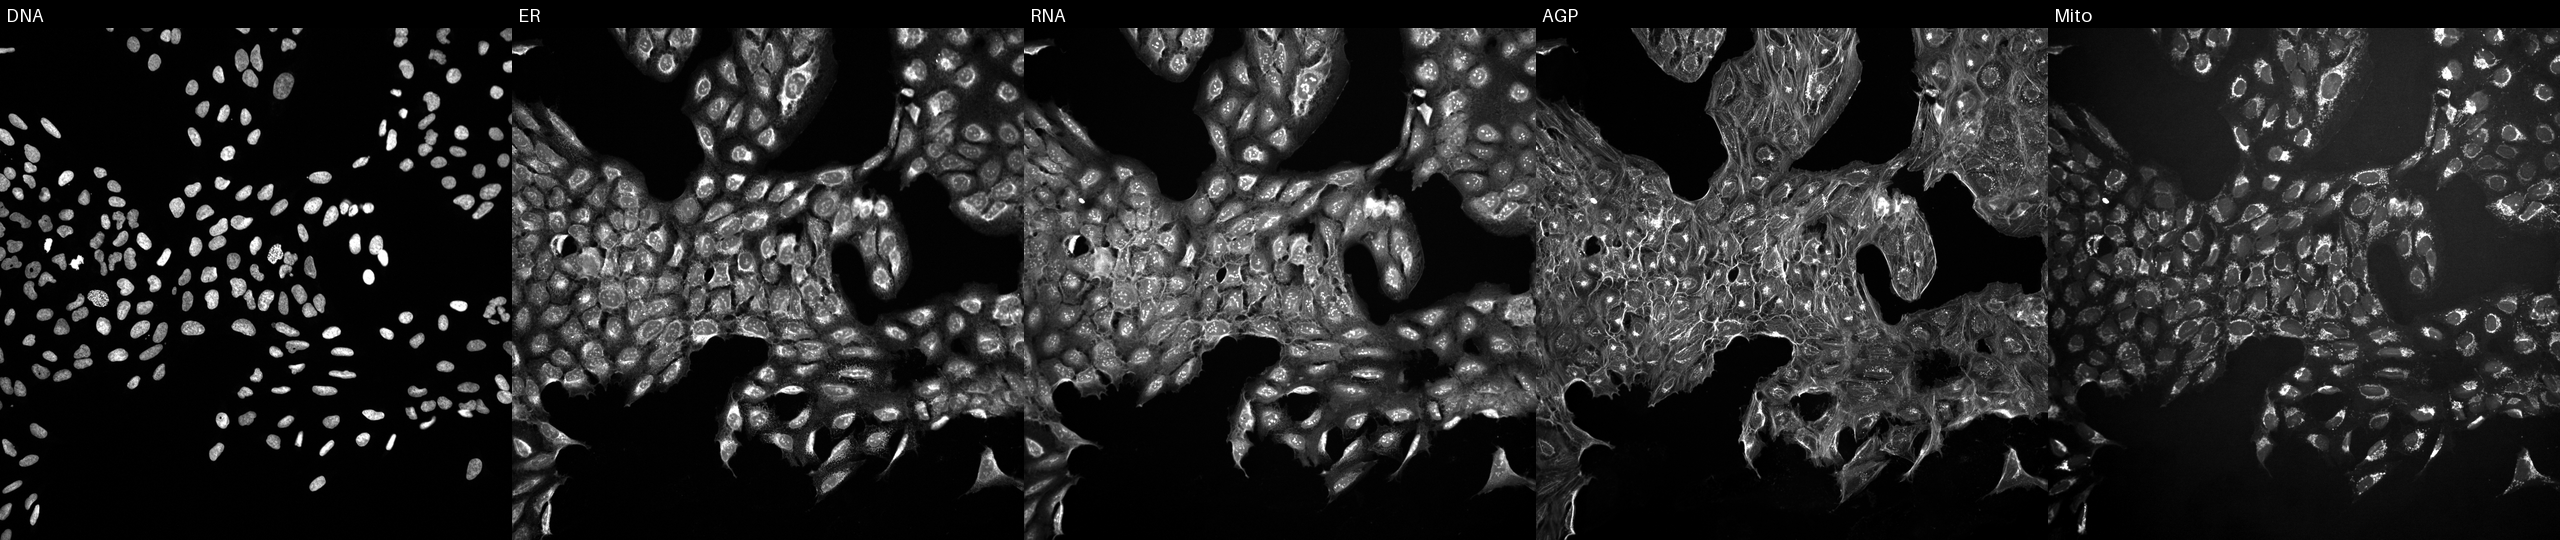
From left to right: DNA (nuclei); ER (endoplasmic reticulum); RNA (nucleoli and cytoplasmic RNA); AGP (actin cytoskeleton, Golgi, and plasma membrane); Mito (mitochondria). U2OS osteosarcoma cells untreated (empty-well control) (JUMP id JCP2022_999999). Cell Painting assay, JUMP-CP dataset. Source 10, plate Dest210531-152324, well K11.